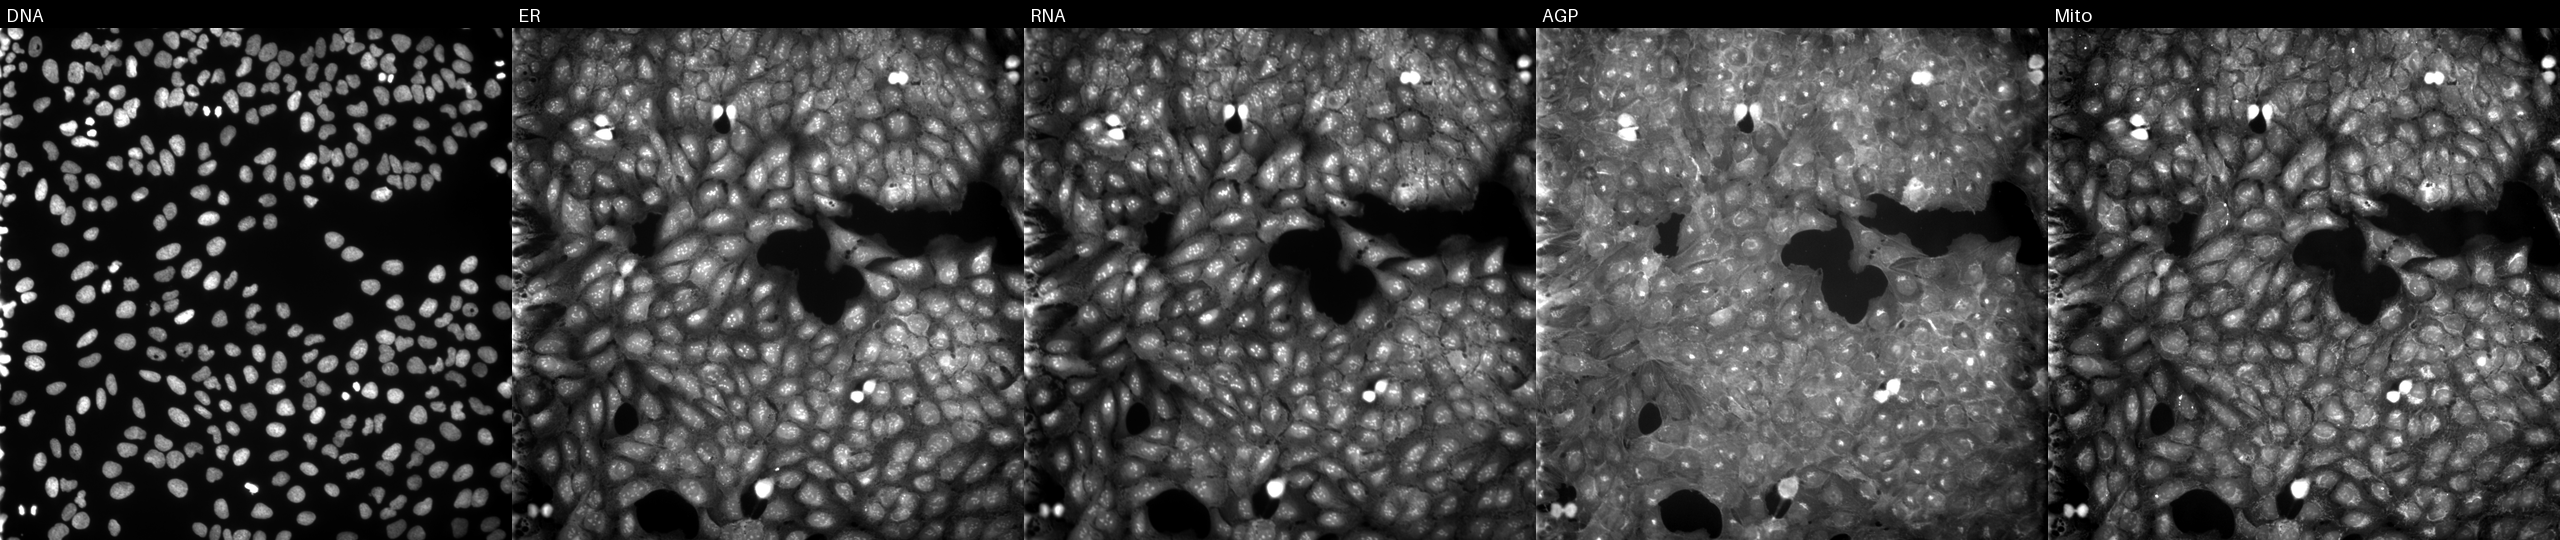
High-content fluorescence microscopy (Cell Painting). Cell line: U2OS. Perturbation: perturbed with a small-molecule compound (InChIKey NJTXWEXWMZTBIE-UHFFFAOYSA-N). Panels show, left to right, Hoechst 33342, concanavalin A, SYTO 14, phalloidin and WGA, MitoTracker.